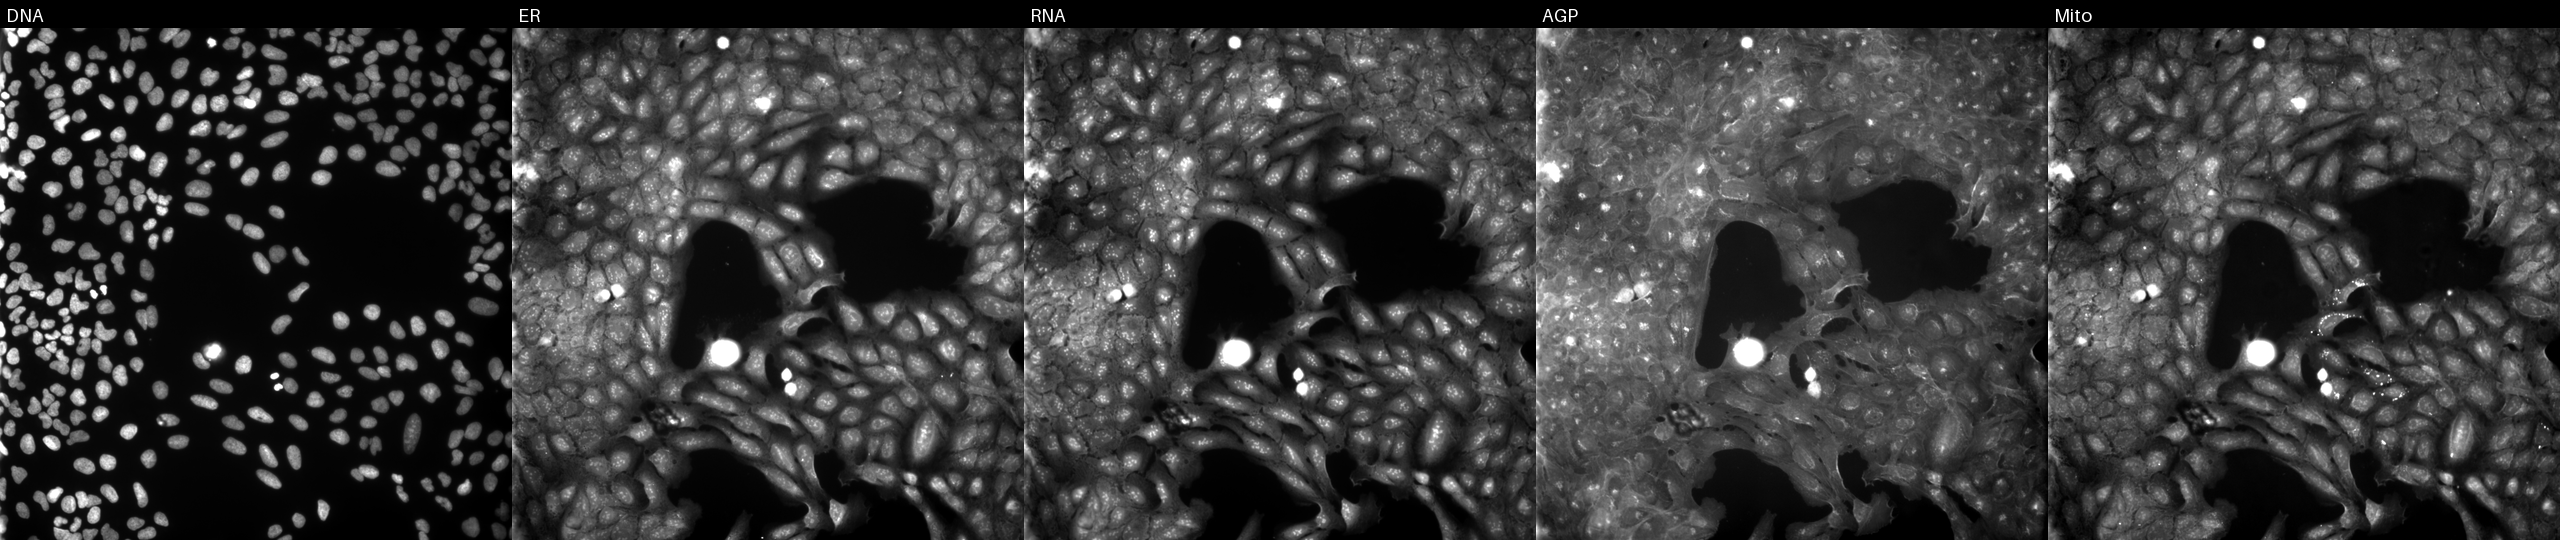
High-content fluorescence microscopy (Cell Painting). Cell line: U2OS. Perturbation: treated with a small-molecule compound (InChIKey OMSUGCNZMCSVCQ-UHFFFAOYSA-N) (JUMP id JCP2022_064804). The five panels, left to right, show DNA, ER, RNA, AGP, and Mito. Source 9, plate GR00003382, well N16.